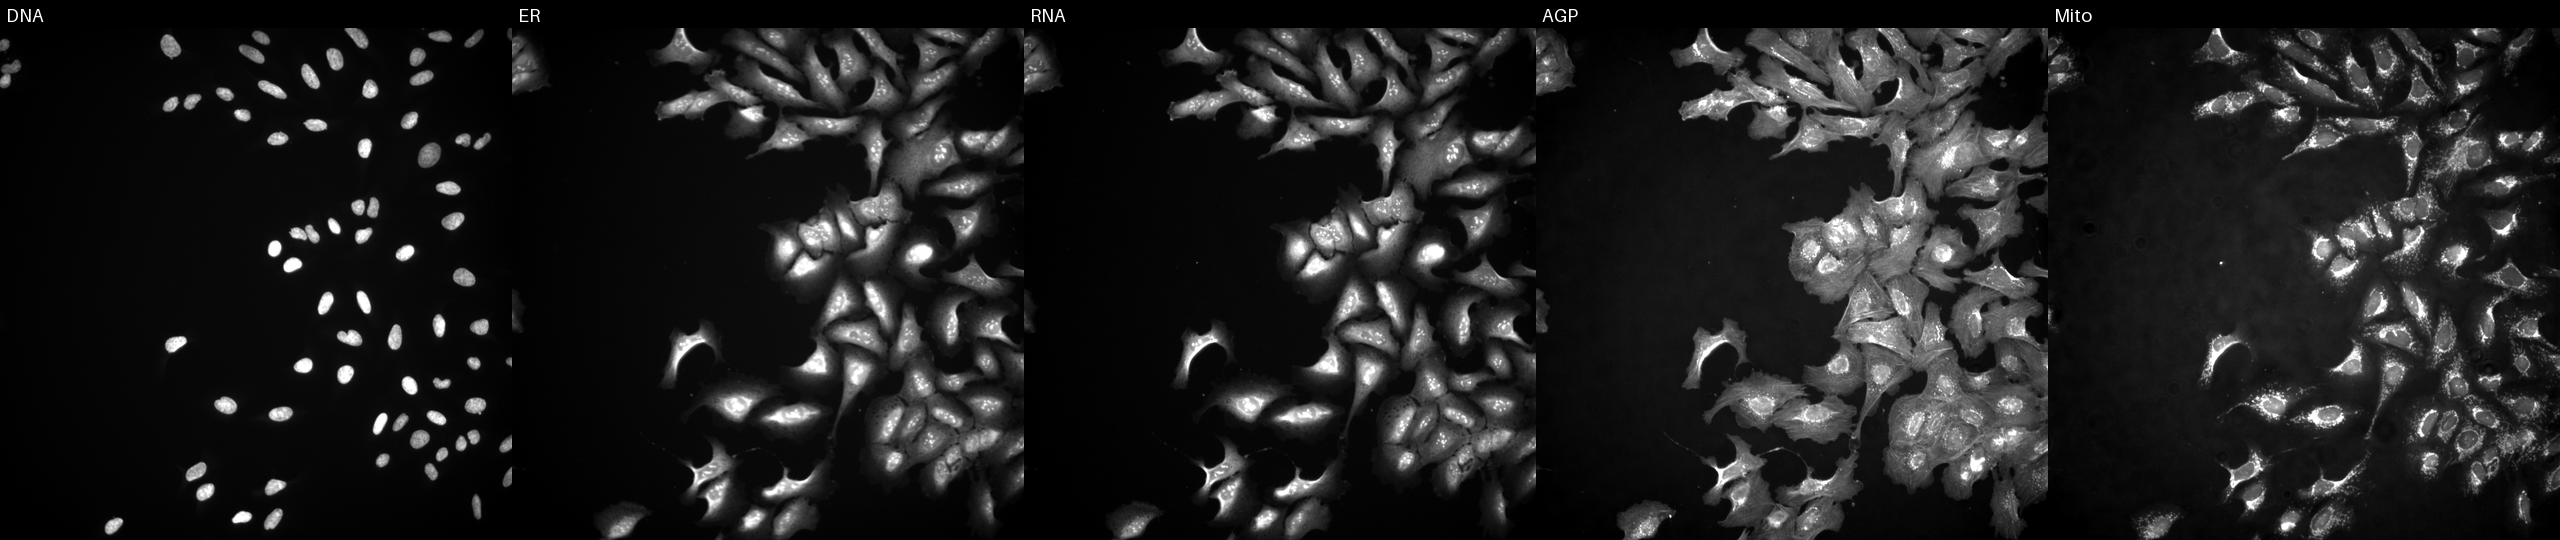
U2OS cells, Cell Painting assay, expressing LUCIFERASE (ORF negative control) (JUMP id JCP2022_915130). From left to right: Hoechst 33342, concanavalin A, SYTO 14, phalloidin and WGA, MitoTracker. Each panel is percentile-stretched 16-bit fluorescence.